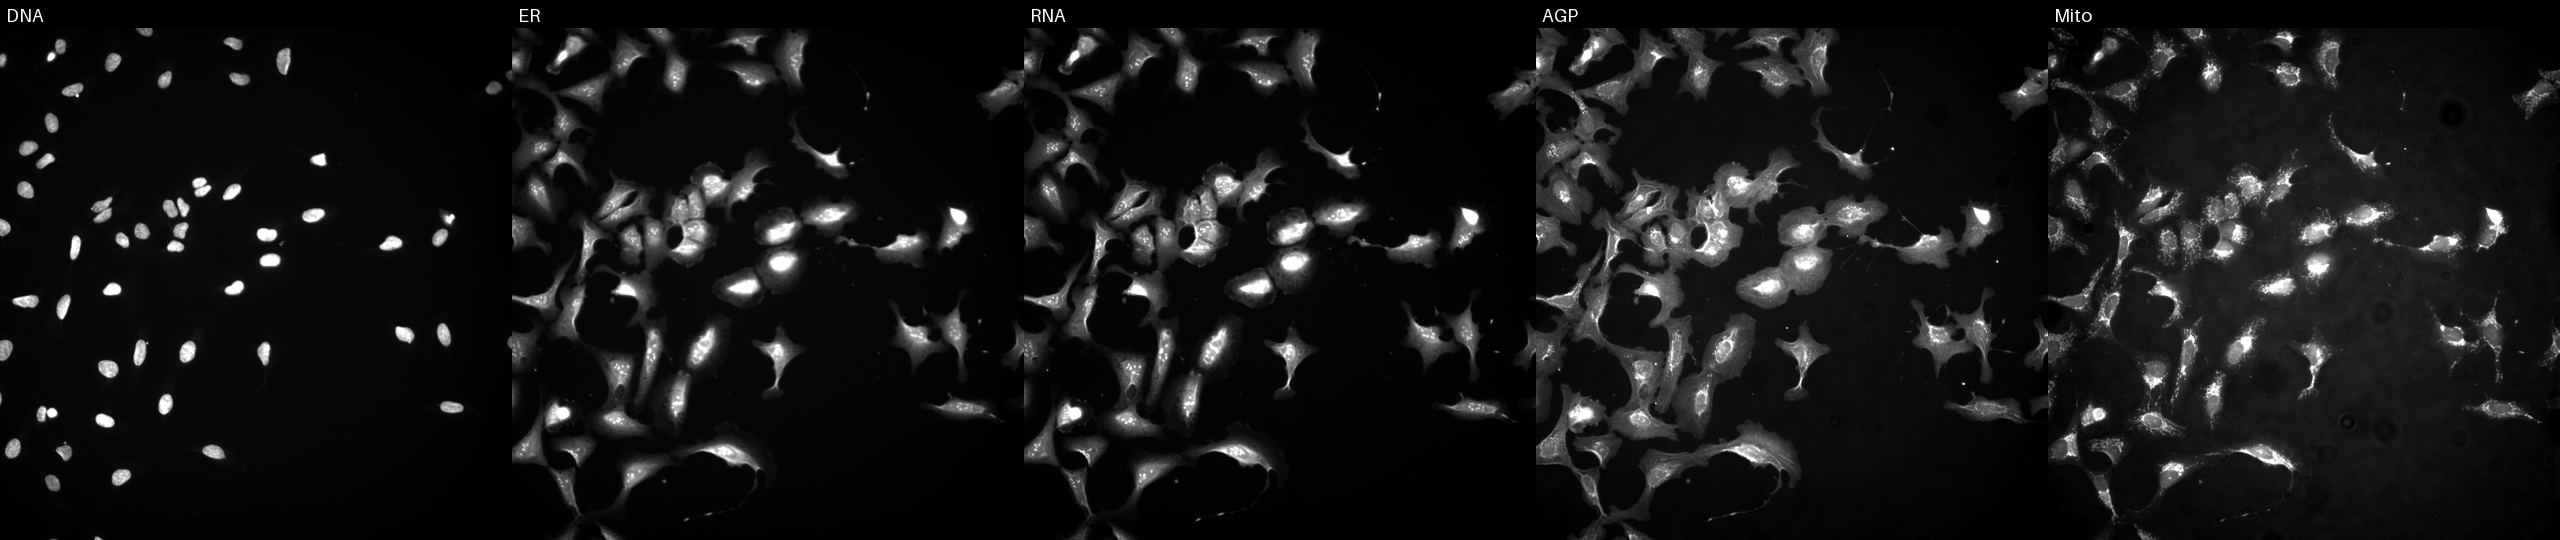
The five panels, left to right, show DNA (nuclei); ER (endoplasmic reticulum); RNA (nucleoli and cytoplasmic RNA); AGP (actin cytoskeleton, Golgi, and plasma membrane); Mito (mitochondria). U2OS osteosarcoma cells overexpressing HEXIM1 via ORF transduction (JUMP id JCP2022_907152). Cell Painting assay, JUMP-CP dataset. Source 4, plate BR00117035, well O01.